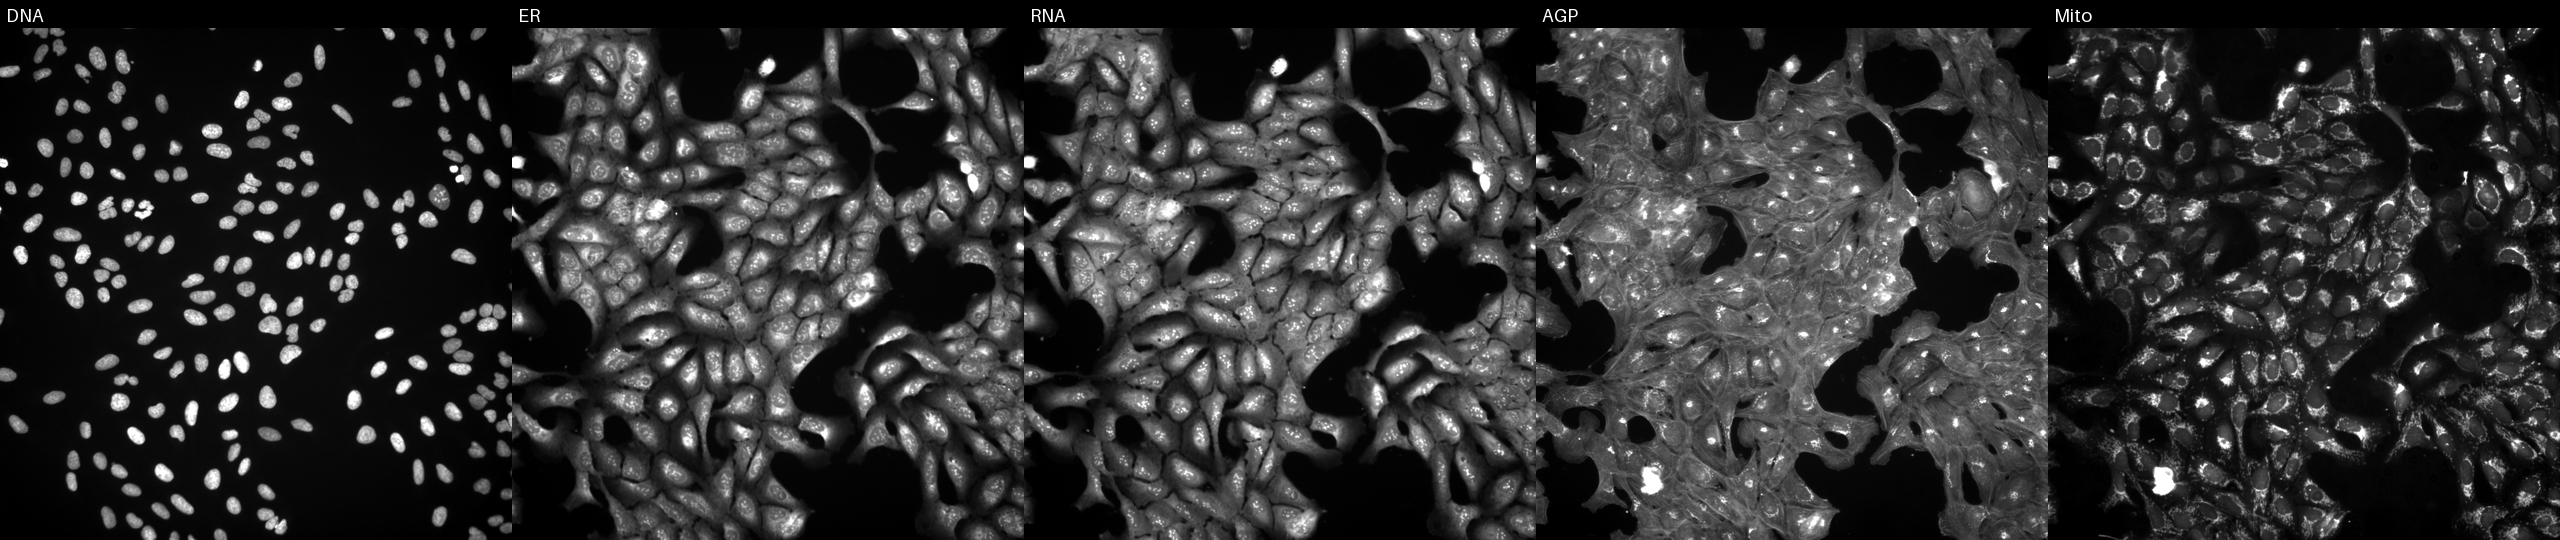
This image strip shows the five Cell Painting channels for a single field of U2OS cells exposed to a small-molecule compound (InChIKey HFYPTENHTPNXGP-UHFFFAOYSA-N) (JUMP id JCP2022_029951). The five panels, left to right, show Hoechst 33342, concanavalin A, SYTO 14, phalloidin and WGA, MitoTracker.